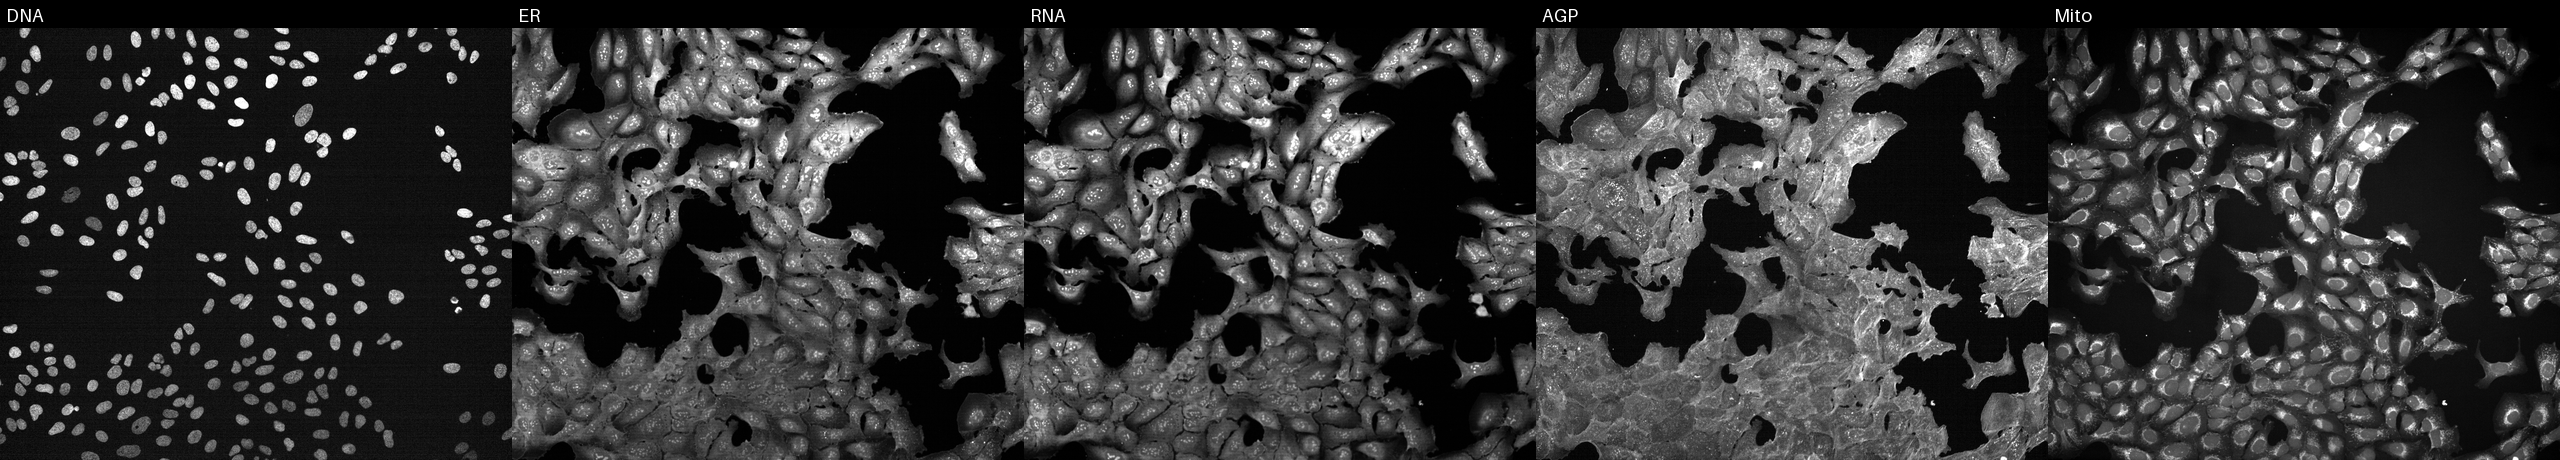
Panels show, left to right, DNA, ER, RNA, AGP, and Mito. U2OS osteosarcoma cells exposed to a small-molecule compound (InChIKey ZZZRUAITSXLWBH-UHFFFAOYSA-N) (JUMP id JCP2022_116749). Cell Painting assay, JUMP-CP dataset.